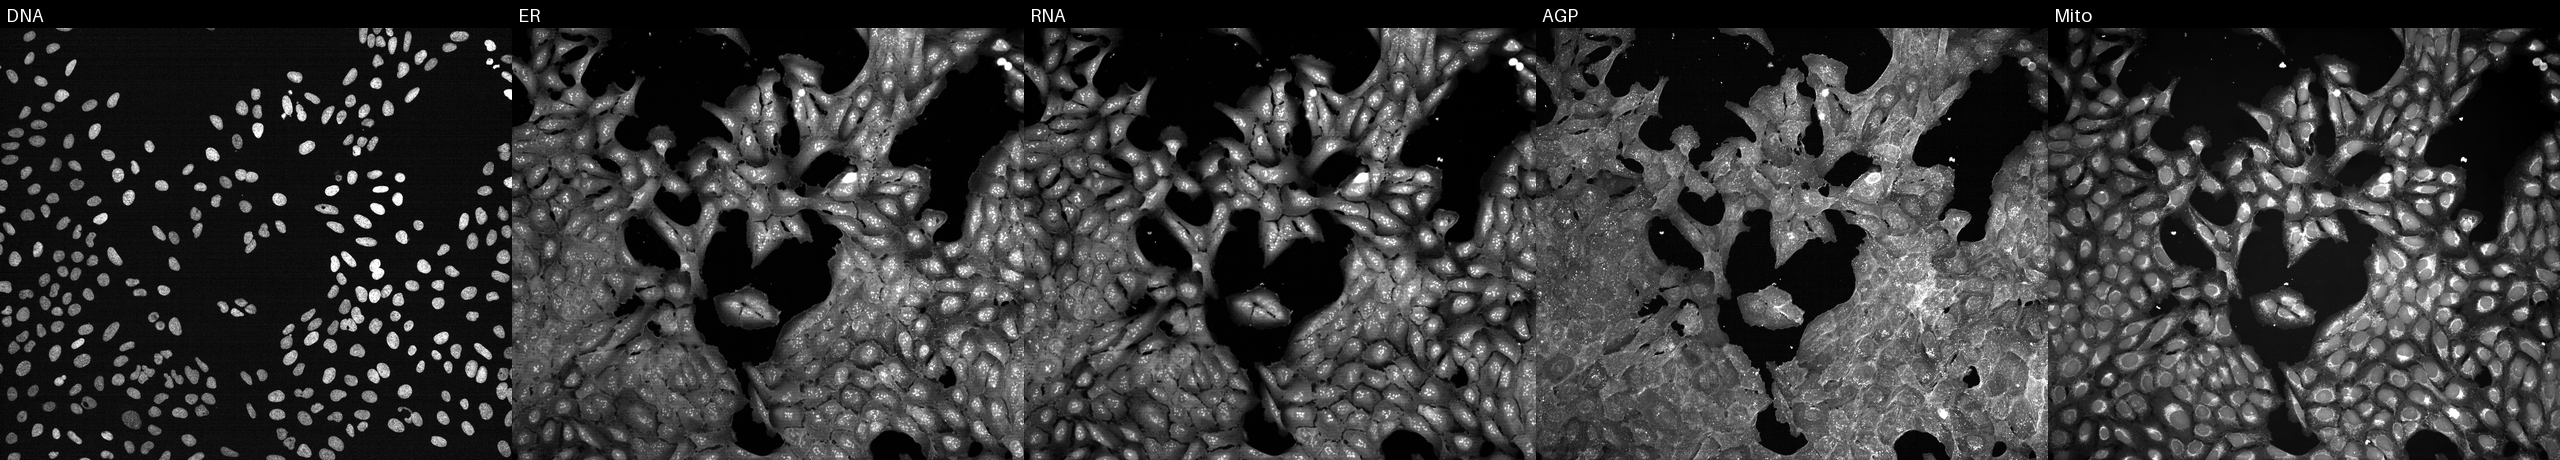
Five-channel Cell Painting image of U2OS cells perturbed with a small-molecule compound (InChIKey PMXMIIMHBWHSKN-UHFFFAOYSA-N). Channels (left→right): DNA (nuclei); ER (endoplasmic reticulum); RNA (nucleoli and cytoplasmic RNA); AGP (actin cytoskeleton, Golgi, and plasma membrane); Mito (mitochondria). Source 7, plate CP2-SC1-25, well F04.